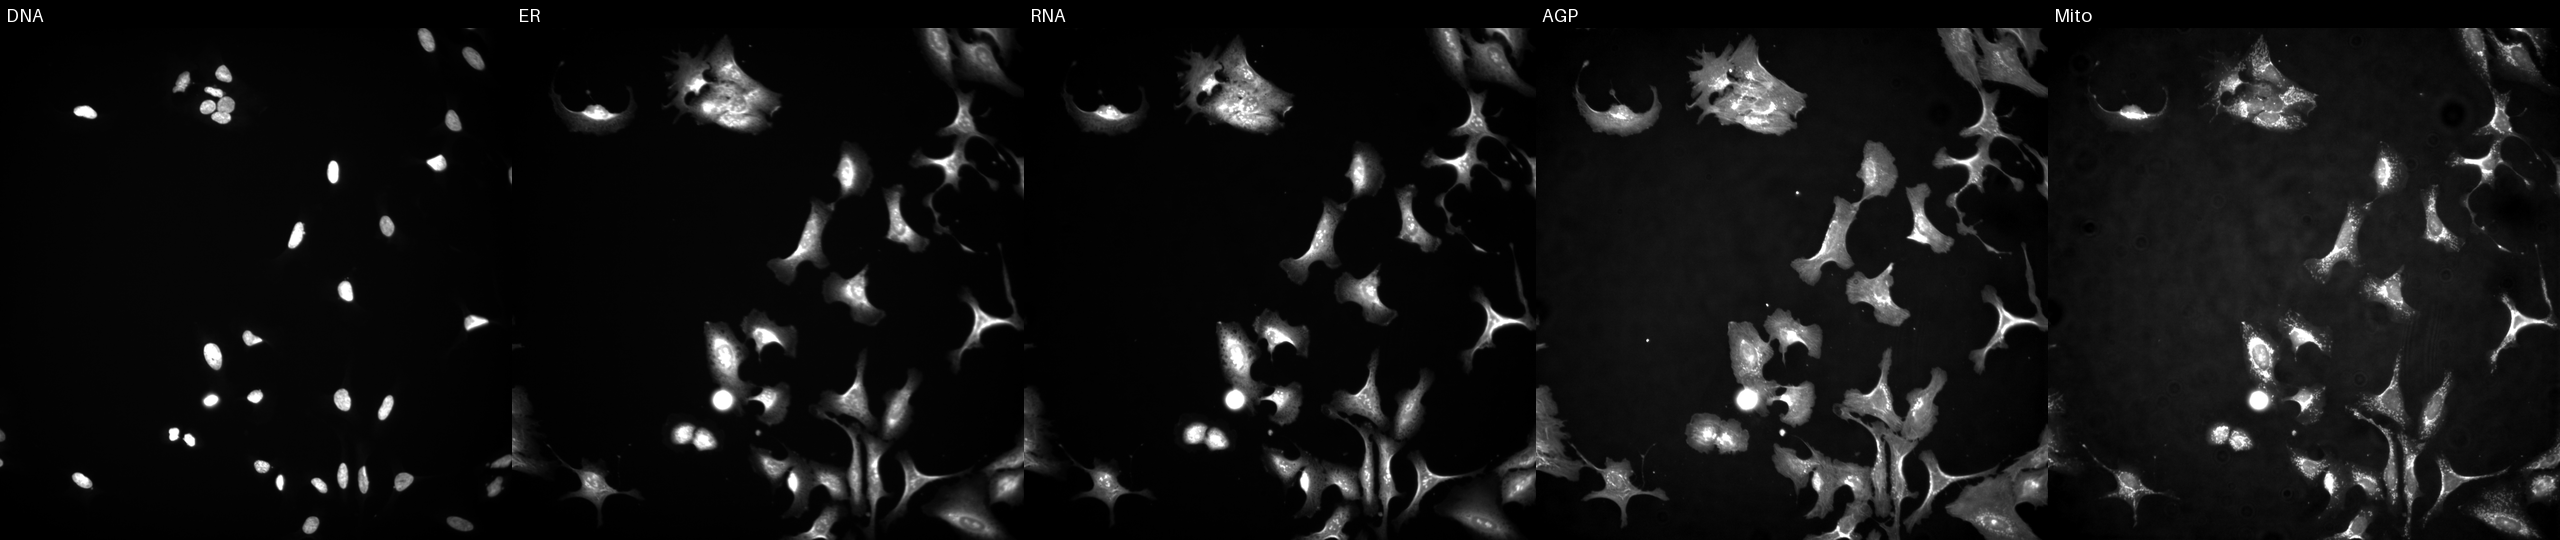
This image strip shows the five Cell Painting channels for a single field of U2OS cells with PRPS1 overexpressed (ORF). Channels (left→right): Hoechst 33342, concanavalin A, SYTO 14, phalloidin and WGA, MitoTracker.